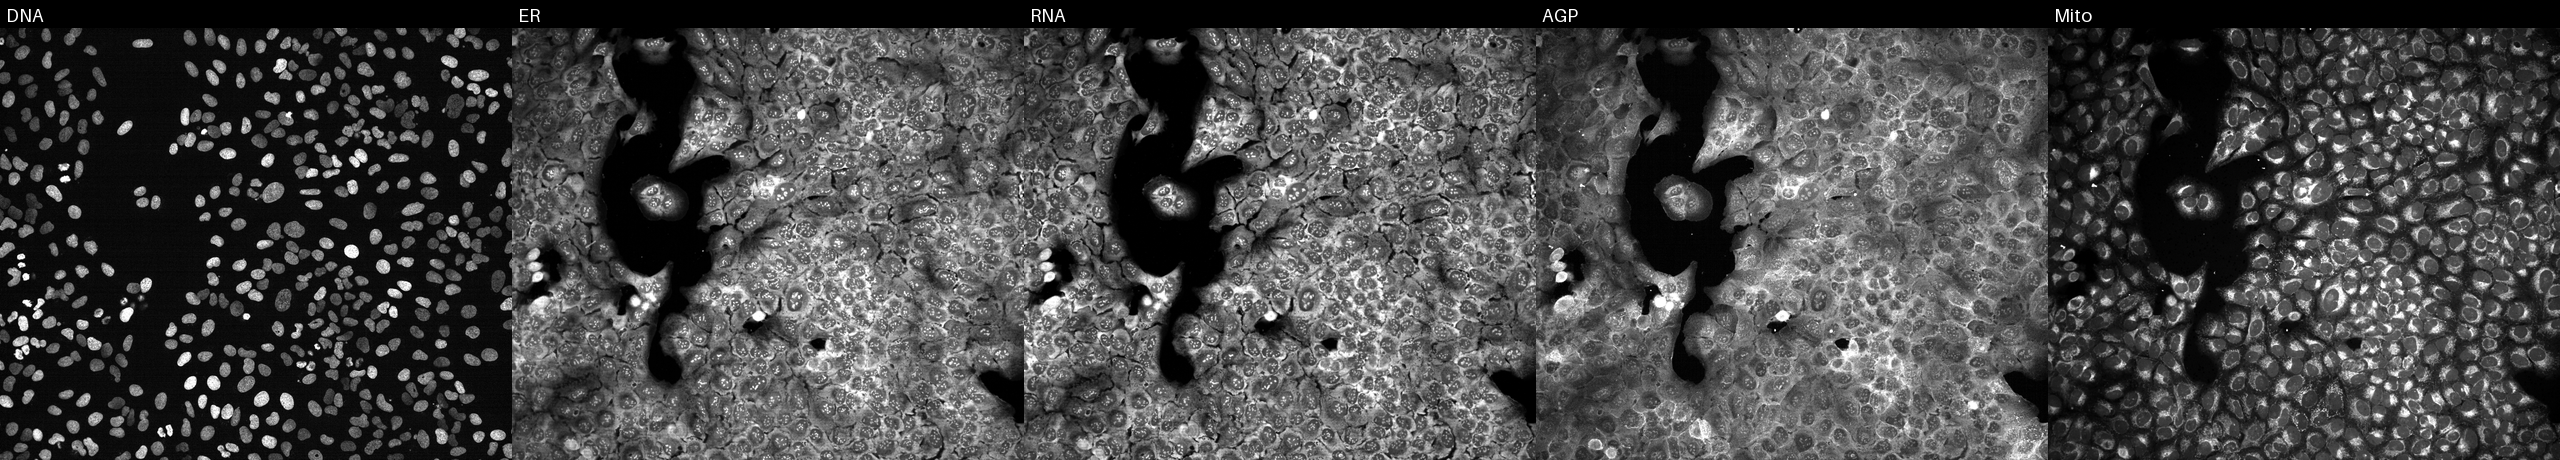
JUMP Cell Painting — CRISPR plate. U2OS cells following CRISPR knockout of PMPCA. The five panels, left to right, show Hoechst 33342, concanavalin A, SYTO 14, phalloidin and WGA, MitoTracker.